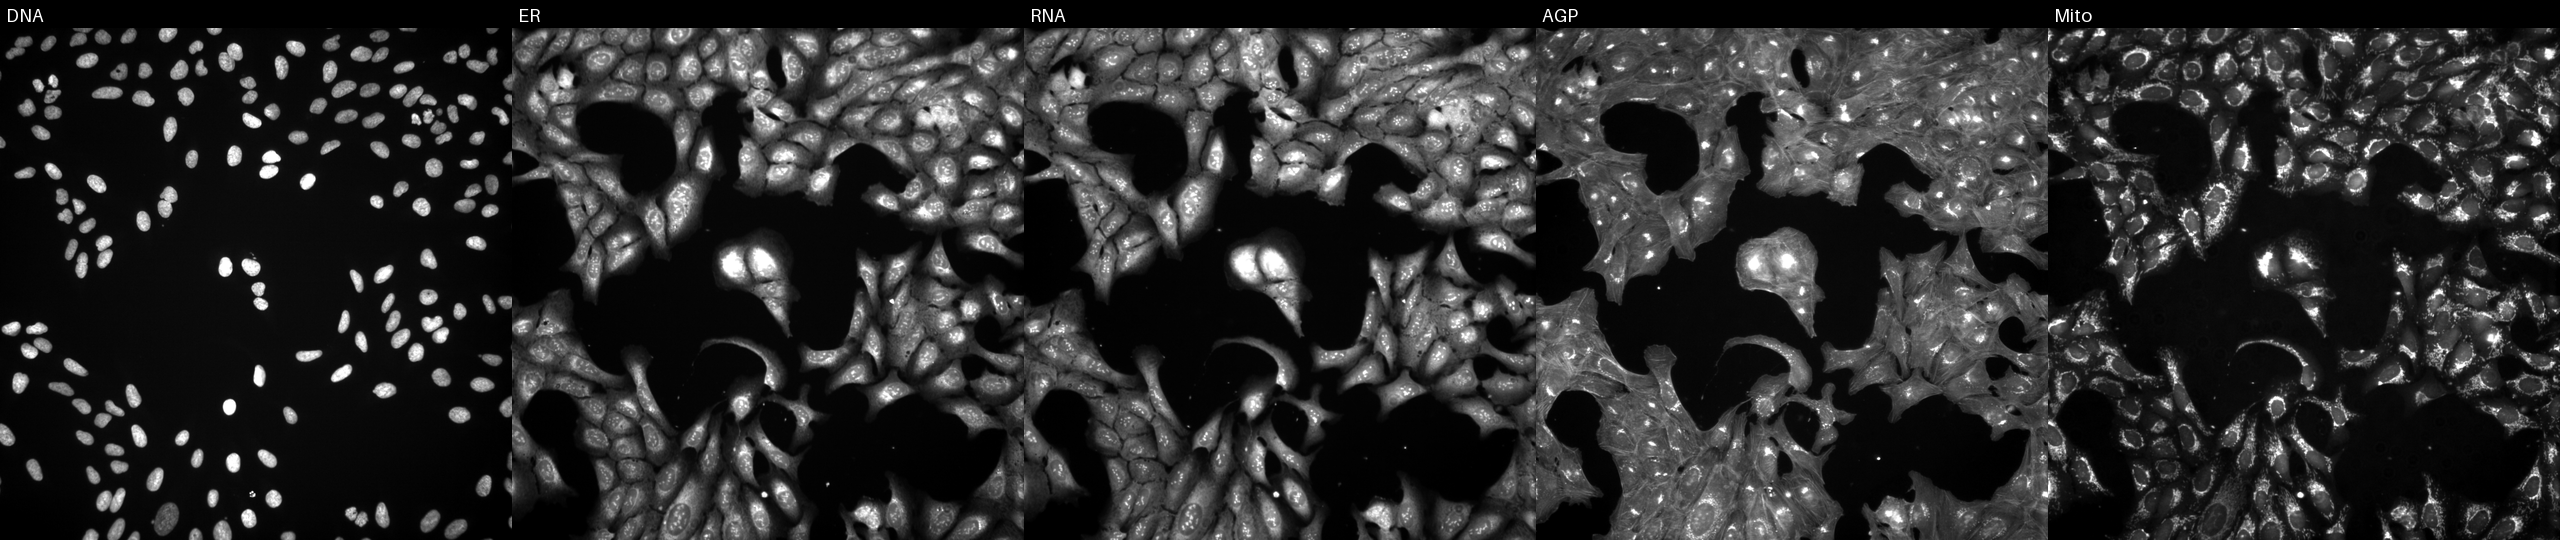
U2OS cells, Cell Painting assay, treated with a small-molecule compound [SMILES: C=c1[nH]c(=Cc2c(O)[nH]c3ccccc23)c(C)c1CCC(=O)O]. From left to right: DNA, ER, RNA, AGP, and Mito. Each panel is percentile-stretched 16-bit fluorescence. Source 3, plate JCPQC052, well L11.